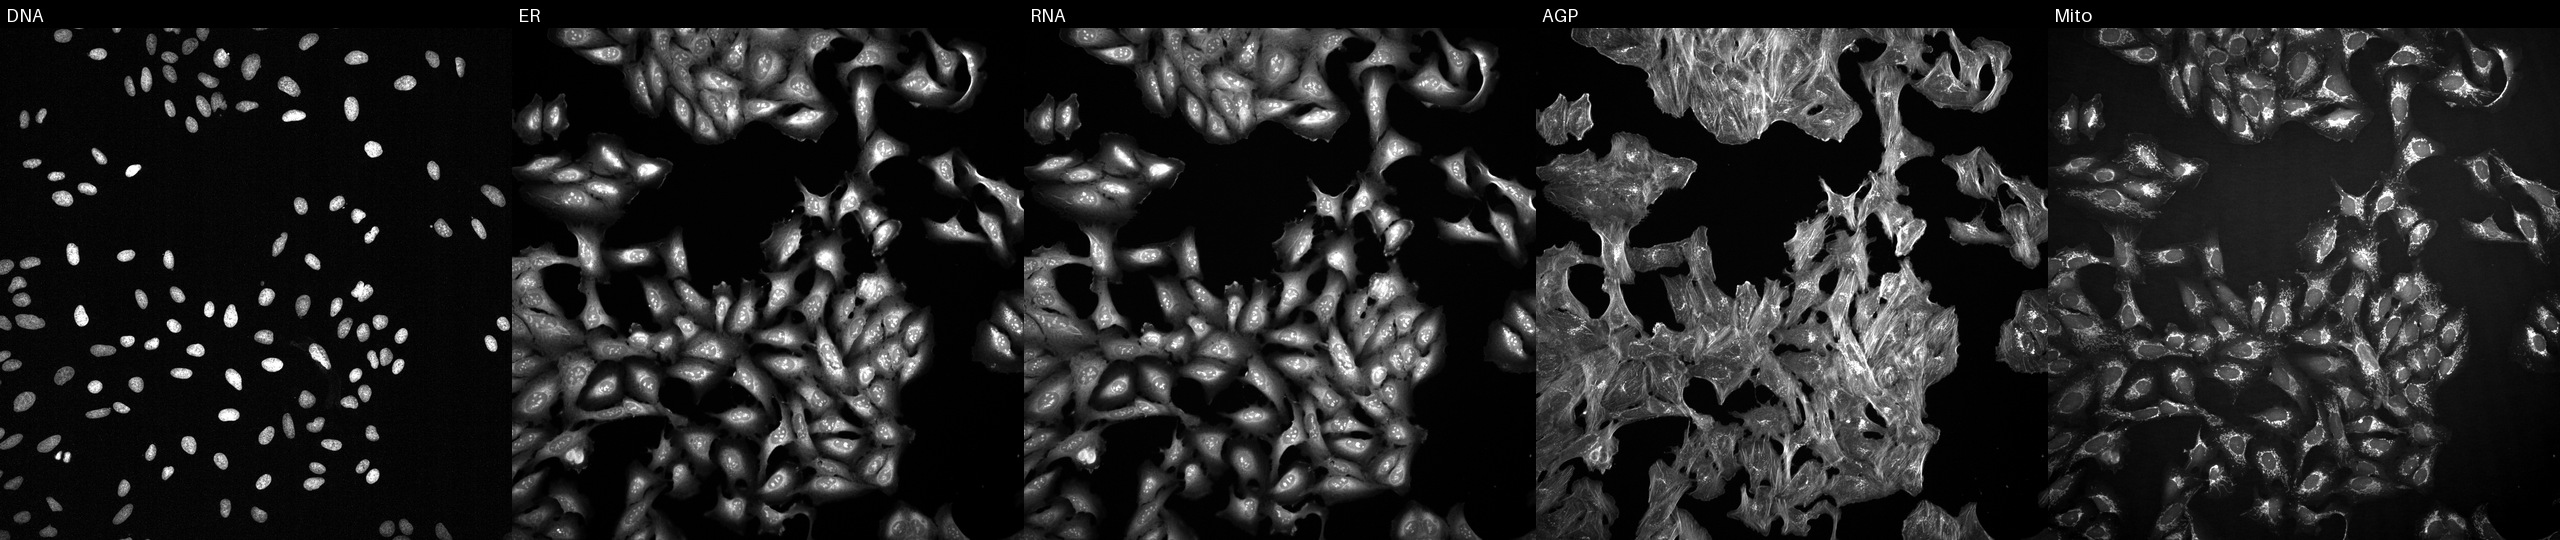
Five-channel Cell Painting image of U2OS cells perturbed with a small-molecule compound. Channels (left→right): Hoechst 33342, concanavalin A, SYTO 14, phalloidin and WGA, MitoTracker.